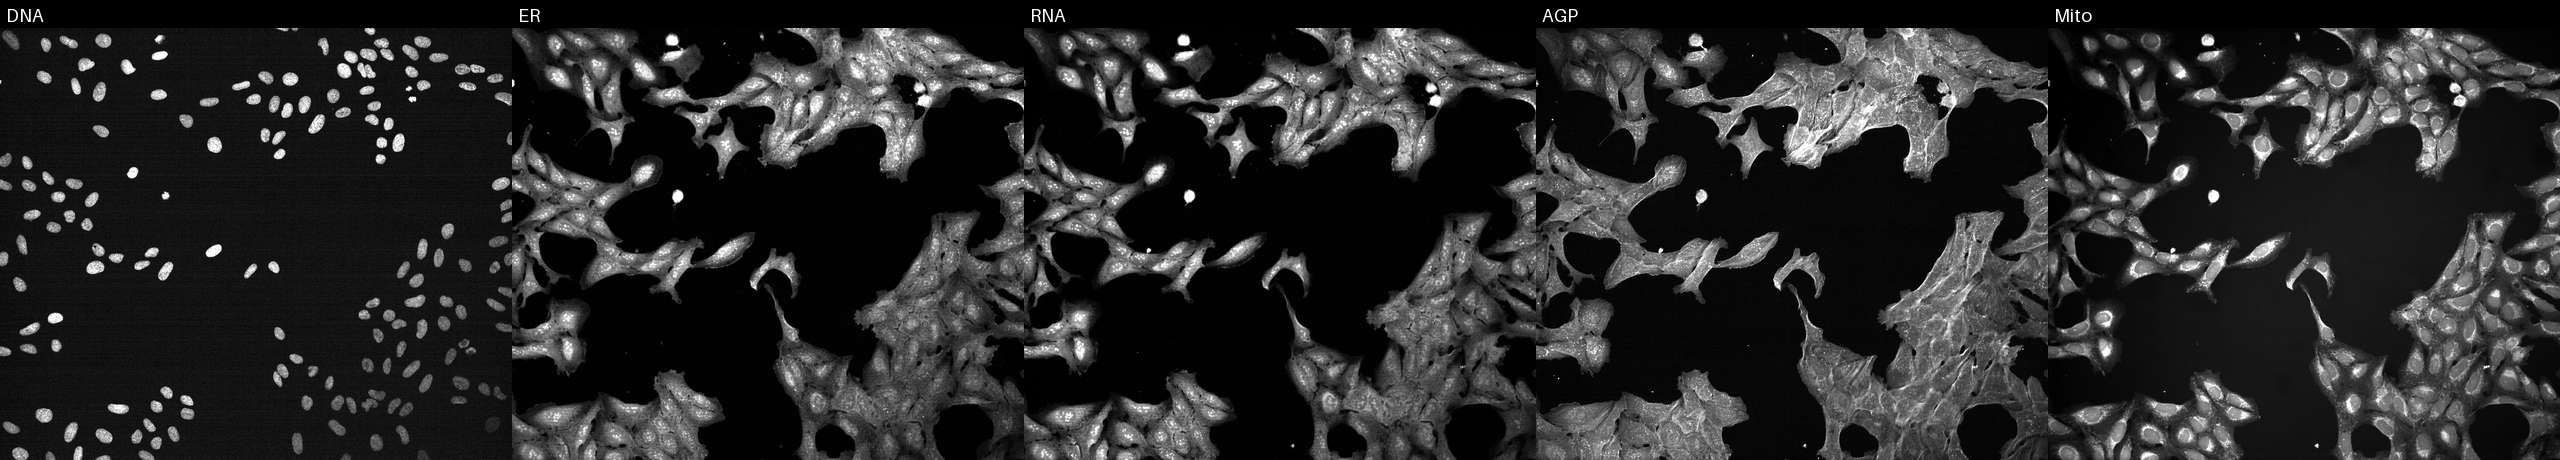
This image strip shows the five Cell Painting channels for a single field of U2OS cells perturbed with a small-molecule compound [SMILES: N=c1[nH]c(F)nc2c1ncn2C1OC(CO)C(O)C1O] (JUMP id JCP2022_029186). Panels show, left to right, DNA (nuclei); ER (endoplasmic reticulum); RNA (nucleoli and cytoplasmic RNA); AGP (actin cytoskeleton, Golgi, and plasma membrane); Mito (mitochondria).